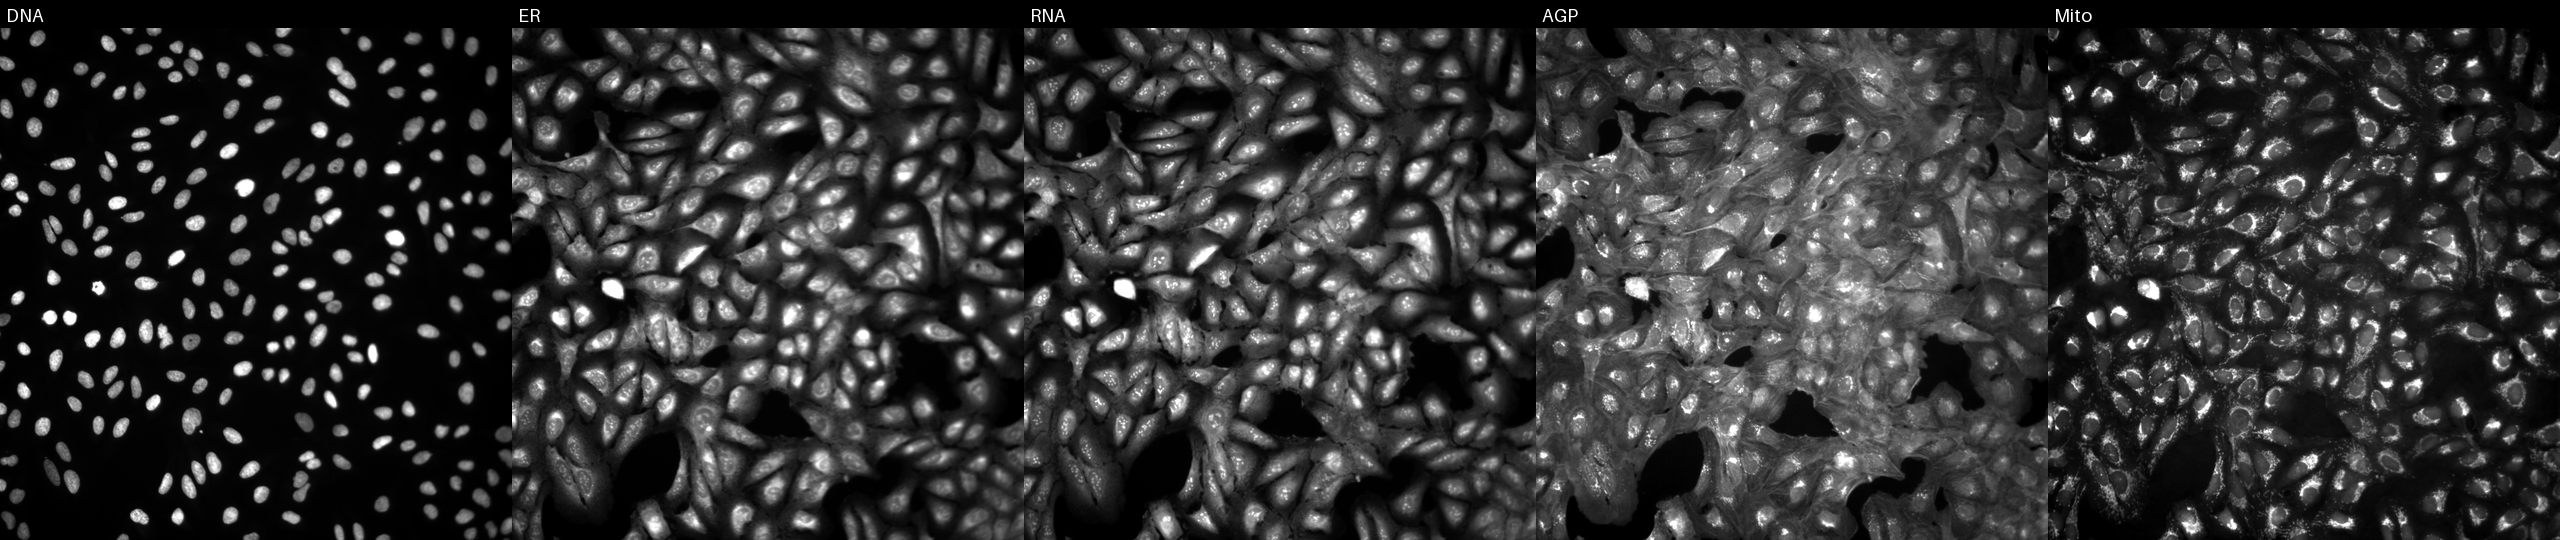
This image strip shows the five Cell Painting channels for a single field of U2OS cells in an empty control well (no perturbation). The five panels, left to right, show DNA (nuclei); ER (endoplasmic reticulum); RNA (nucleoli and cytoplasmic RNA); AGP (actin cytoskeleton, Golgi, and plasma membrane); Mito (mitochondria). Source 4, plate BR00124793, well M23.